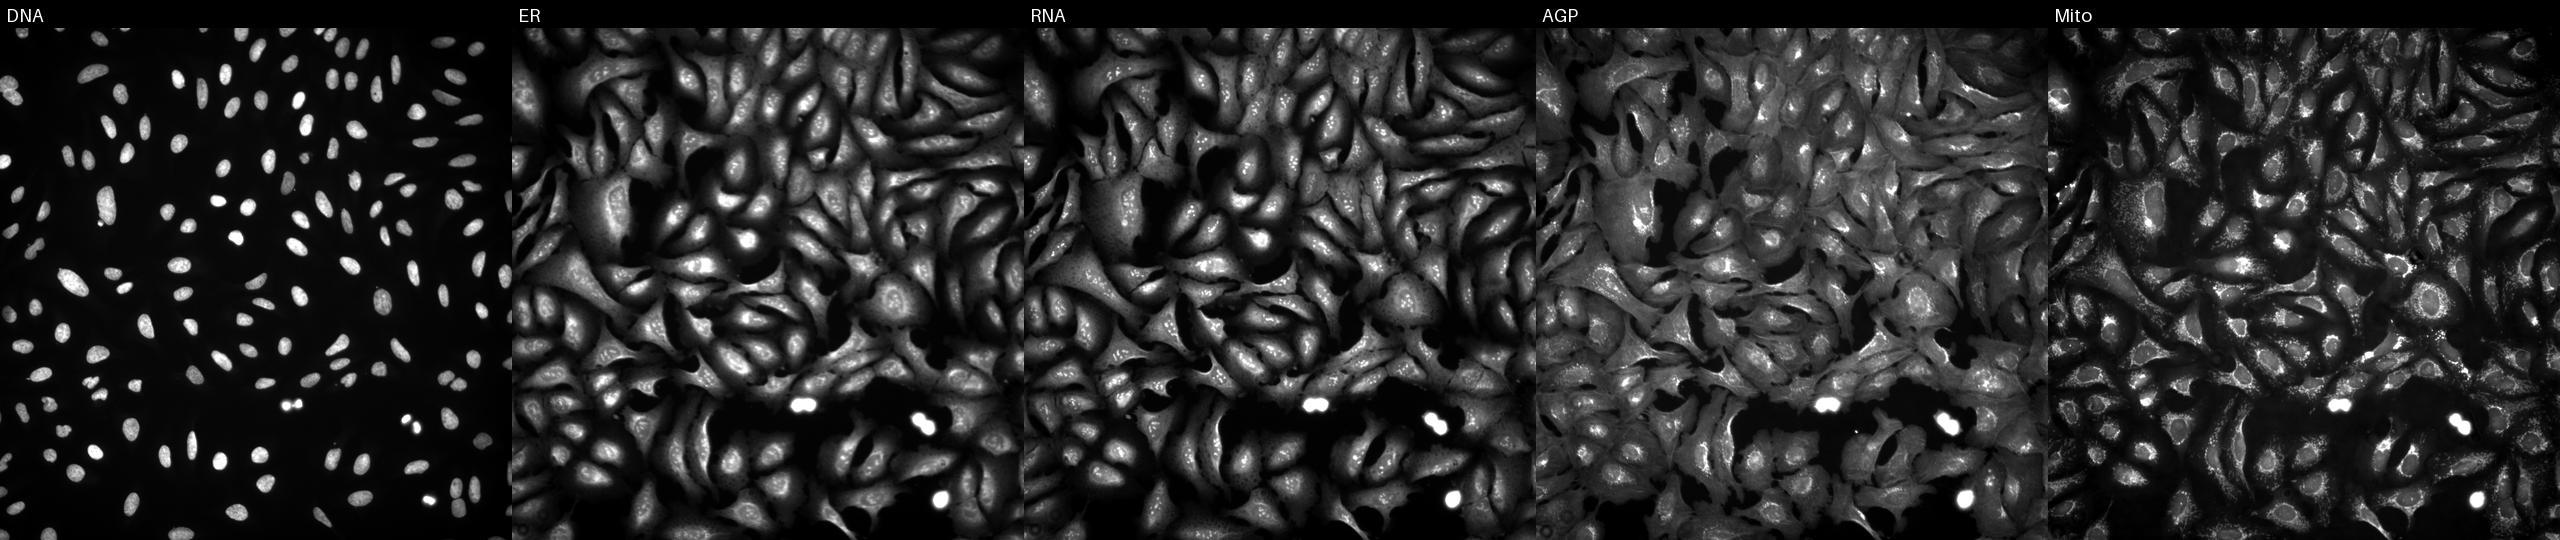
Five-channel Cell Painting image of U2OS cells transduced with an ORF construct for AKT1S1. Panels show, left to right, DNA (nuclei); ER (endoplasmic reticulum); RNA (nucleoli and cytoplasmic RNA); AGP (actin cytoskeleton, Golgi, and plasma membrane); Mito (mitochondria).